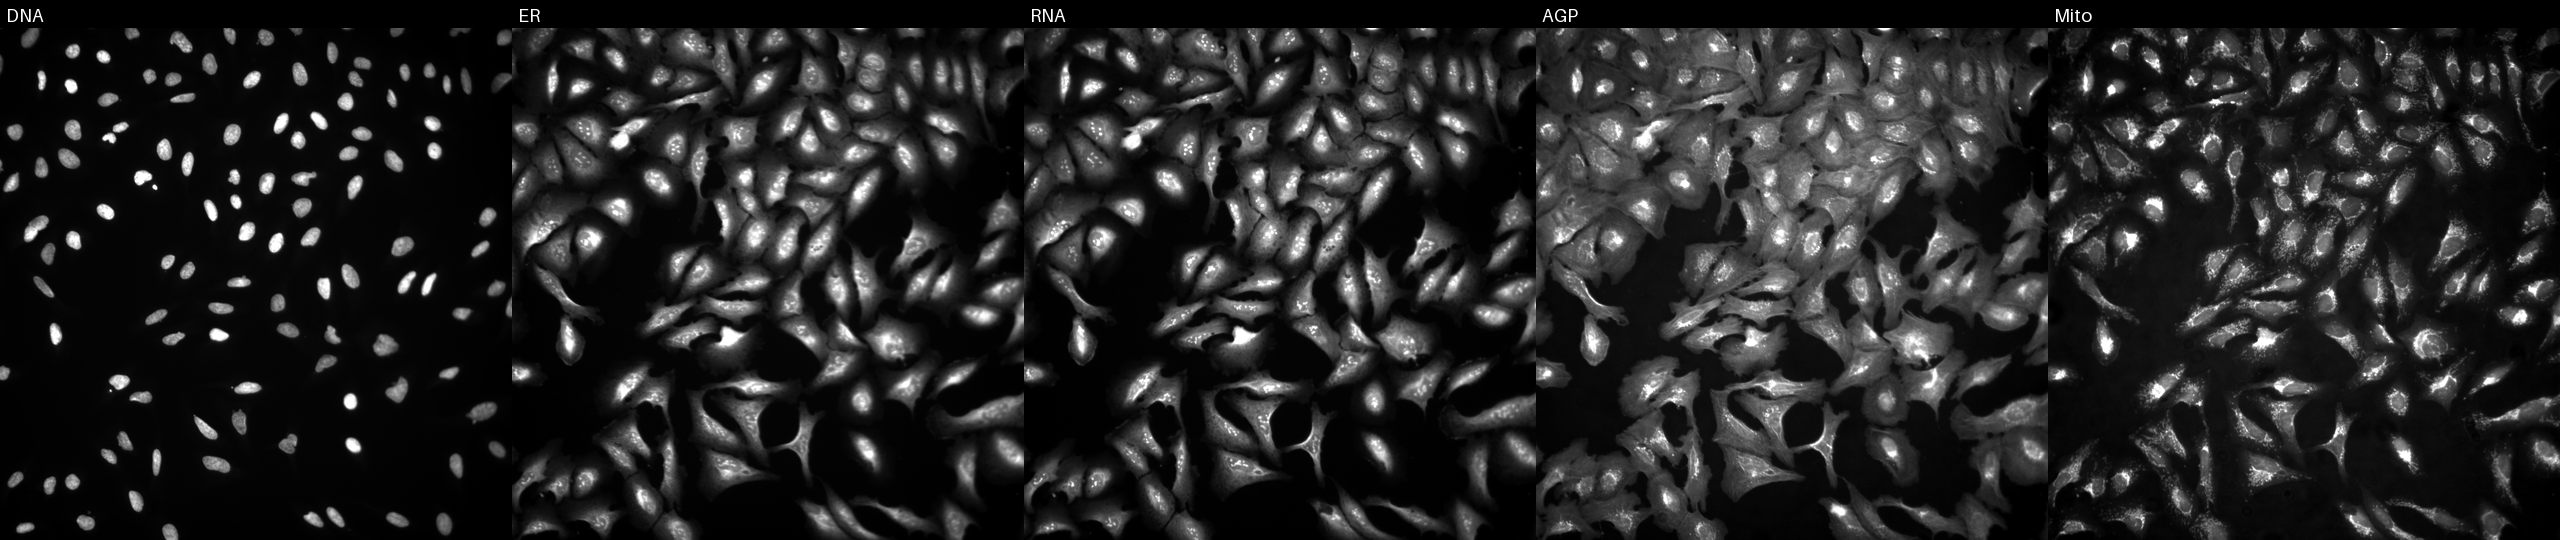
JUMP Cell Painting — ORF plate. U2OS cells with KPNA1 overexpressed (ORF). The five panels, left to right, show Hoechst 33342, concanavalin A, SYTO 14, phalloidin and WGA, MitoTracker.